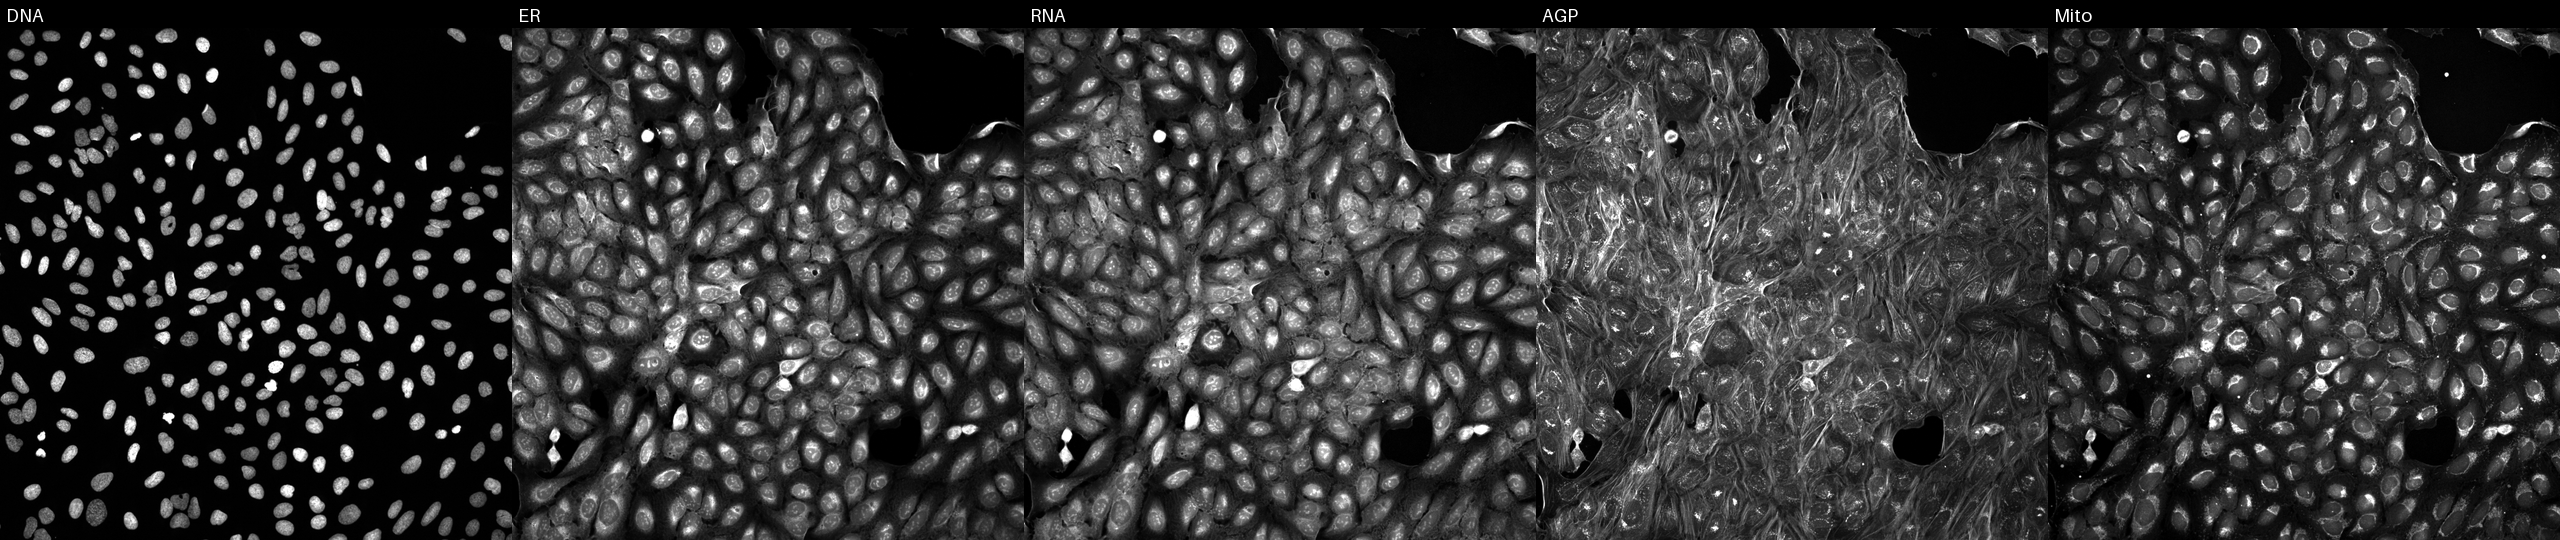
Five-channel Cell Painting image of U2OS cells perturbed with a small-molecule compound (JUMP id JCP2022_069672). Panels show, left to right, DNA (nuclei); ER (endoplasmic reticulum); RNA (nucleoli and cytoplasmic RNA); AGP (actin cytoskeleton, Golgi, and plasma membrane); Mito (mitochondria). Source 5, plate ACPJUM051, well F04.